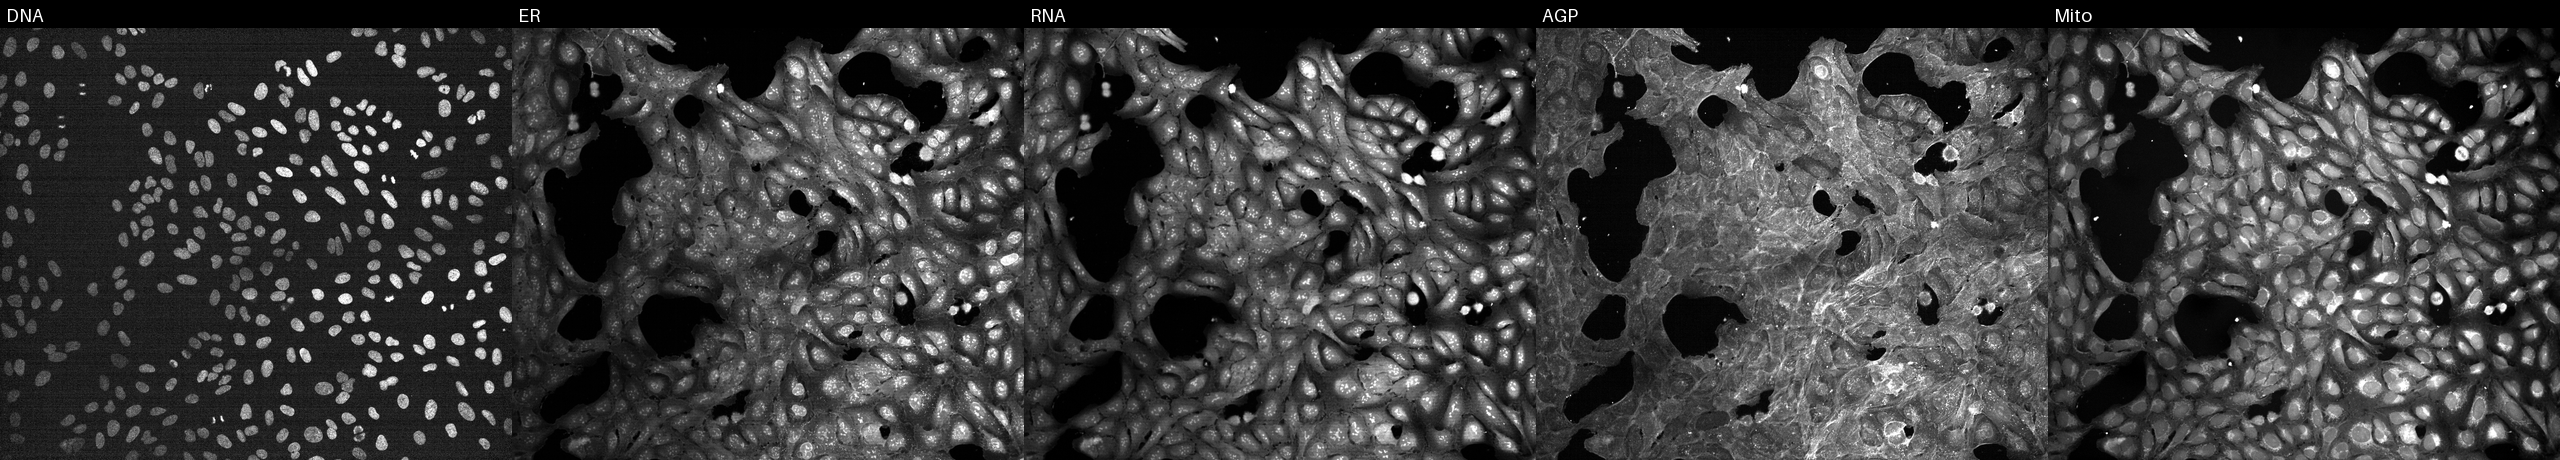
JUMP Cell Painting — TARGET2 plate. U2OS cells perturbed with a small-molecule compound (InChIKey SHZKQBHERIJWAO-UHFFFAOYSA-N). Channels (left→right): DNA, ER, RNA, AGP, and Mito. Source 7, plate CP1-SC1-25, well P05.